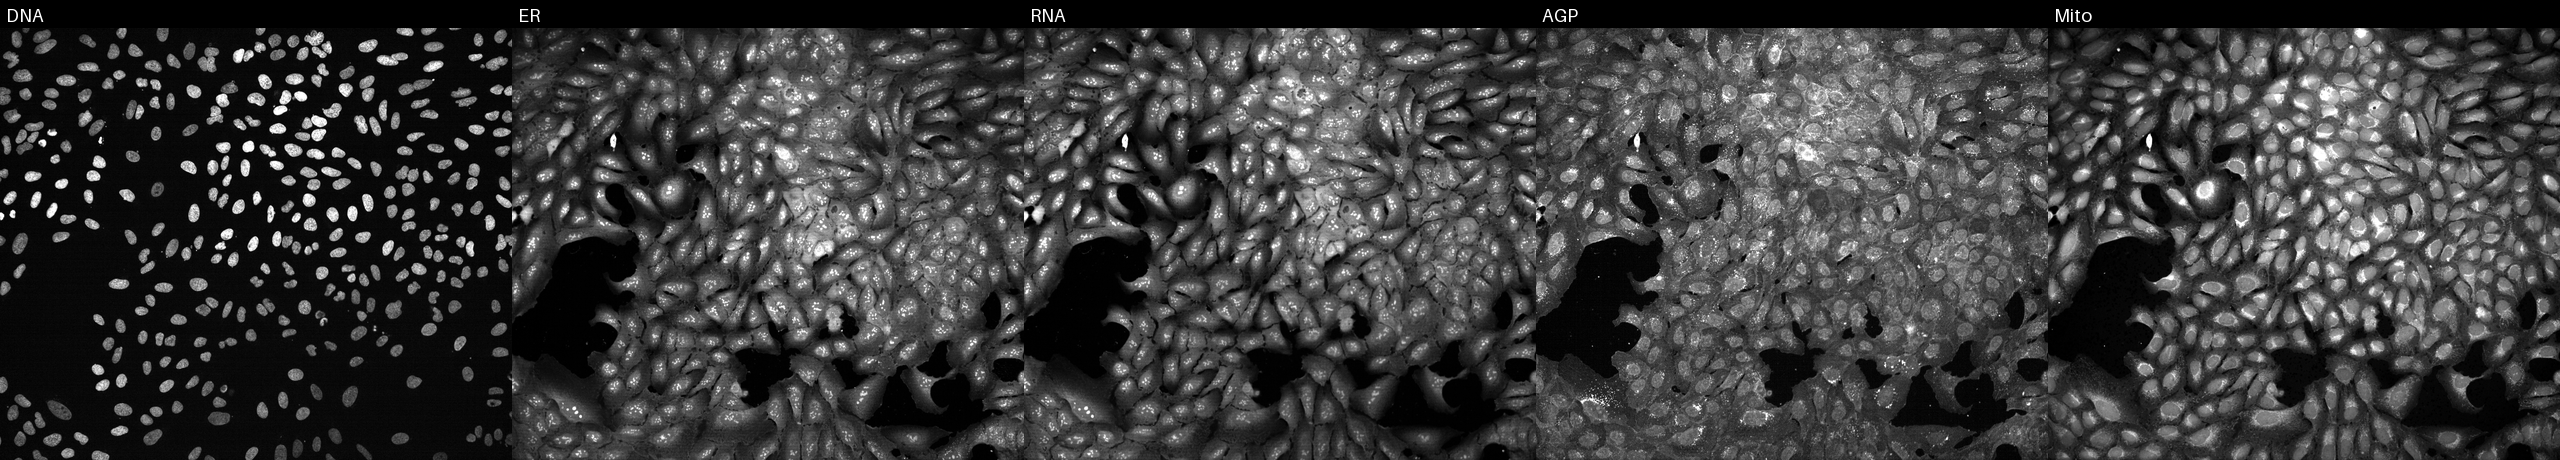
High-content fluorescence microscopy (Cell Painting). Cell line: U2OS. Perturbation: with EBPL knocked out by CRISPR (JUMP id JCP2022_801985). From left to right: DNA (nuclei); ER (endoplasmic reticulum); RNA (nucleoli and cytoplasmic RNA); AGP (actin cytoskeleton, Golgi, and plasma membrane); Mito (mitochondria).